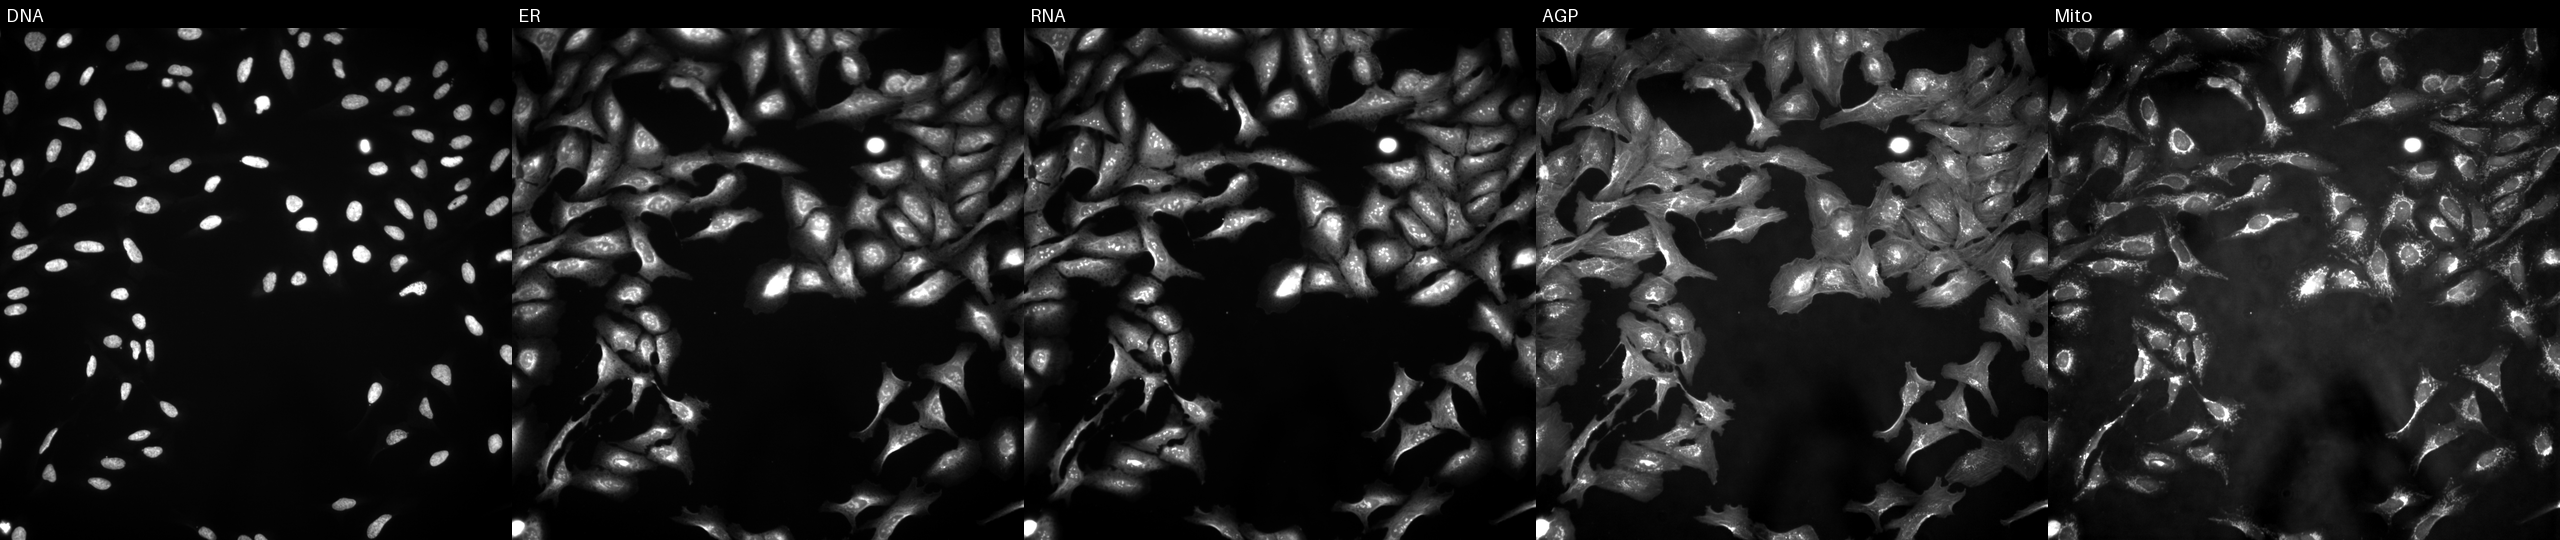
The five panels, left to right, show DNA (nuclei); ER (endoplasmic reticulum); RNA (nucleoli and cytoplasmic RNA); AGP (actin cytoskeleton, Golgi, and plasma membrane); Mito (mitochondria). U2OS osteosarcoma cells overexpressing PIGH via ORF transduction. Cell Painting assay, JUMP-CP dataset.